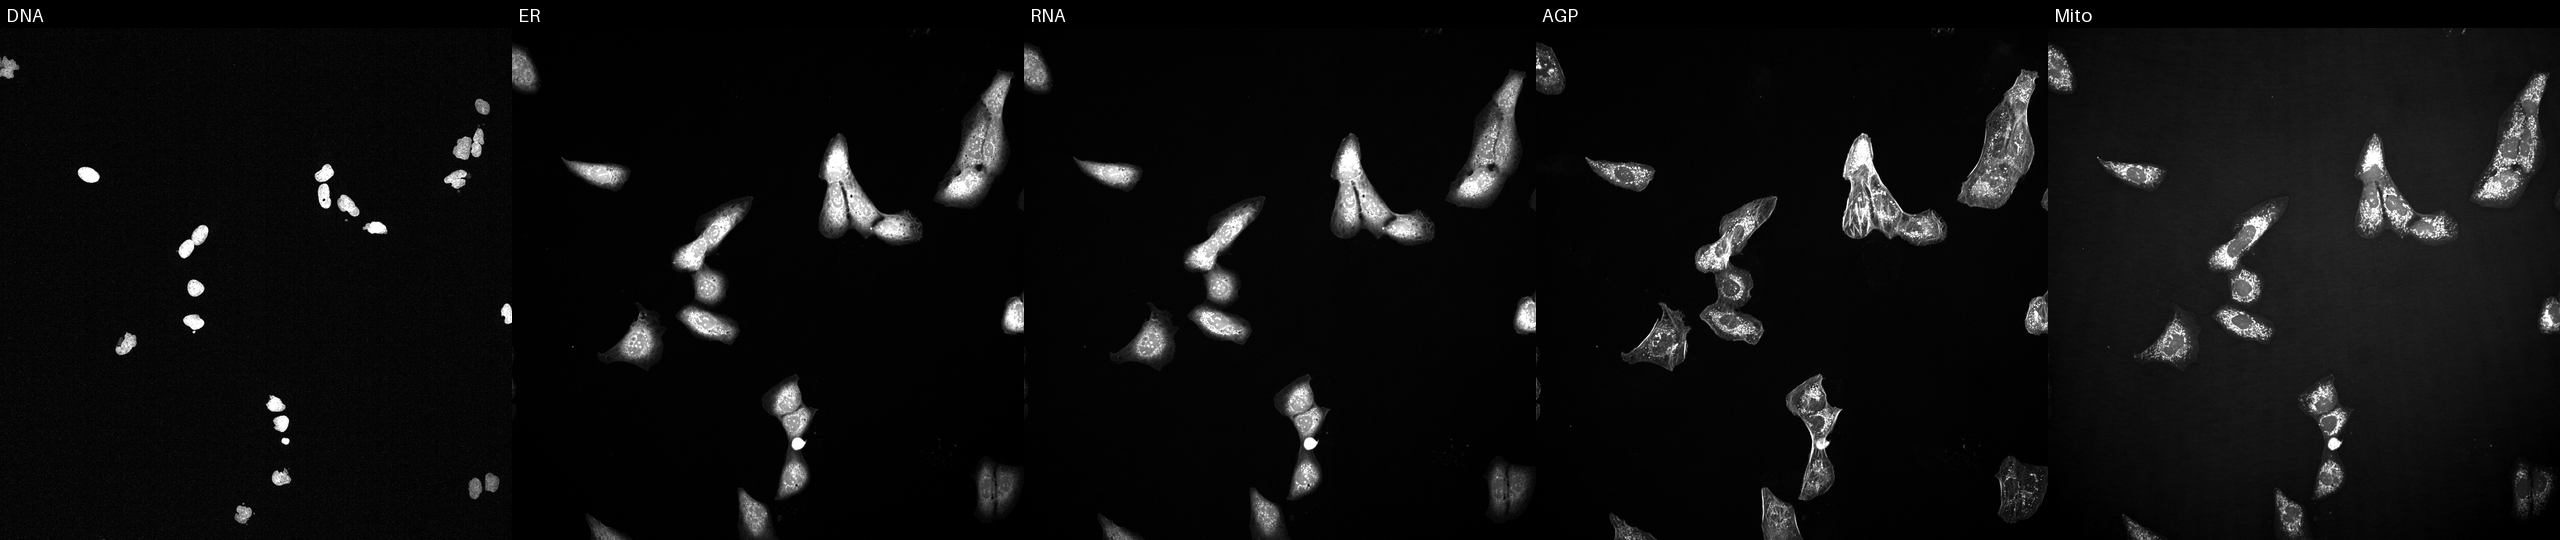
From left to right: DNA, ER, RNA, AGP, and Mito. U2OS osteosarcoma cells perturbed with a small-molecule compound (InChIKey QTBWCSQGBMPECM-UHFFFAOYSA-N). Cell Painting assay, JUMP-CP dataset.